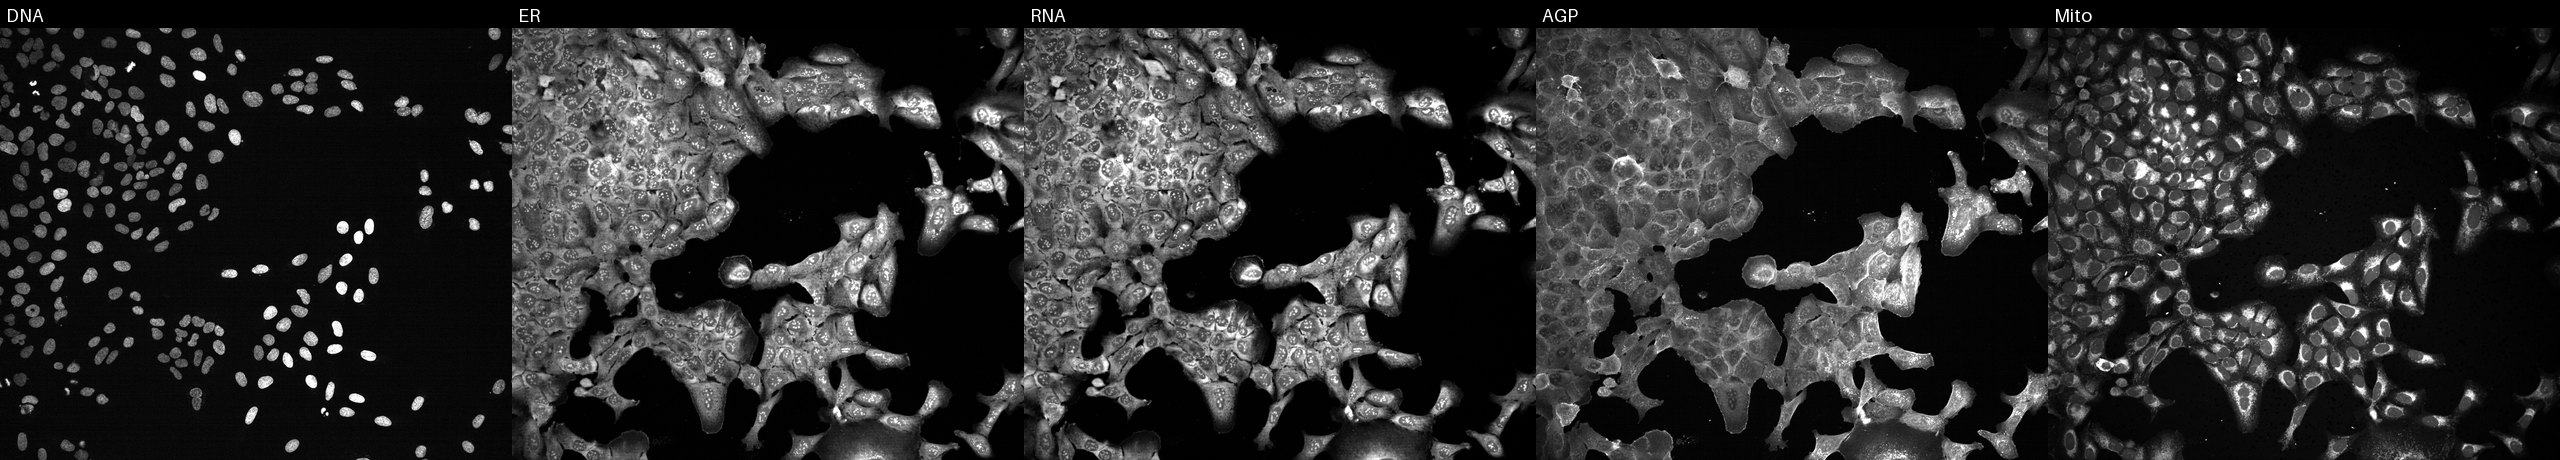
From left to right: DNA (nuclei); ER (endoplasmic reticulum); RNA (nucleoli and cytoplasmic RNA); AGP (actin cytoskeleton, Golgi, and plasma membrane); Mito (mitochondria). U2OS osteosarcoma cells CRISPR-edited to disrupt KLK1. Cell Painting assay, JUMP-CP dataset.